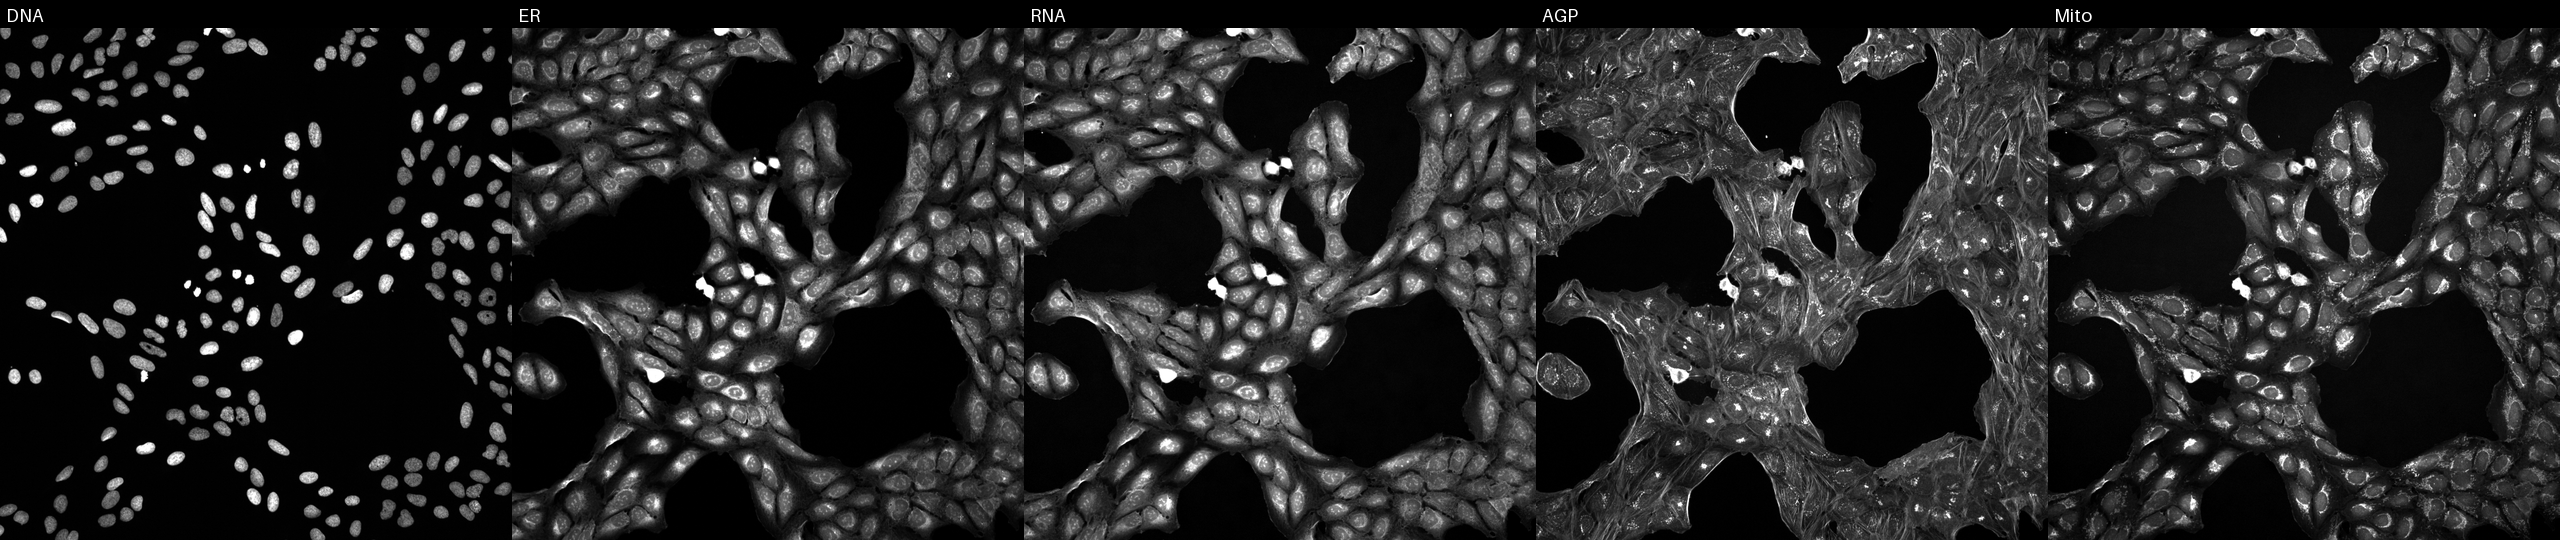
U2OS cells, Cell Painting assay, perturbed with a small-molecule compound (InChIKey XEYBRNLFEZDVAW-UHFFFAOYSA-N) [SMILES: CCCCCC(O)C=CC1C(O)CC(=O)C1CC=CCCCC(=O)O] (JUMP id JCP2022_103217). Channels (left→right): DNA, ER, RNA, AGP, and Mito. Each panel is percentile-stretched 16-bit fluorescence.